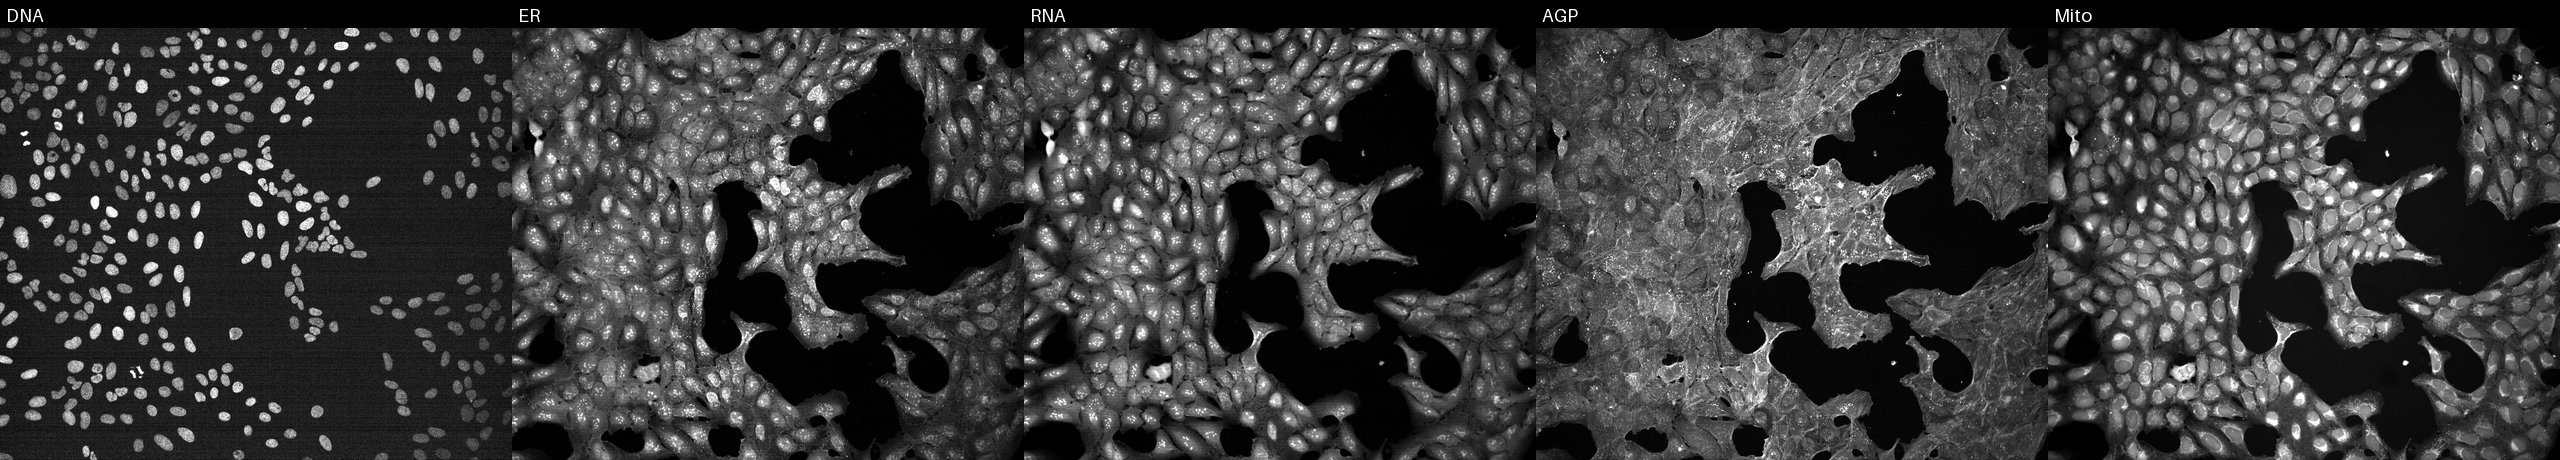
JUMP Cell Painting — TARGET2 plate. U2OS cells treated with a small-molecule compound (InChIKey HSUGRBWQSSZJOP-UHFFFAOYSA-N) (JUMP id JCP2022_032357). The five panels, left to right, show DNA, ER, RNA, AGP, and Mito.